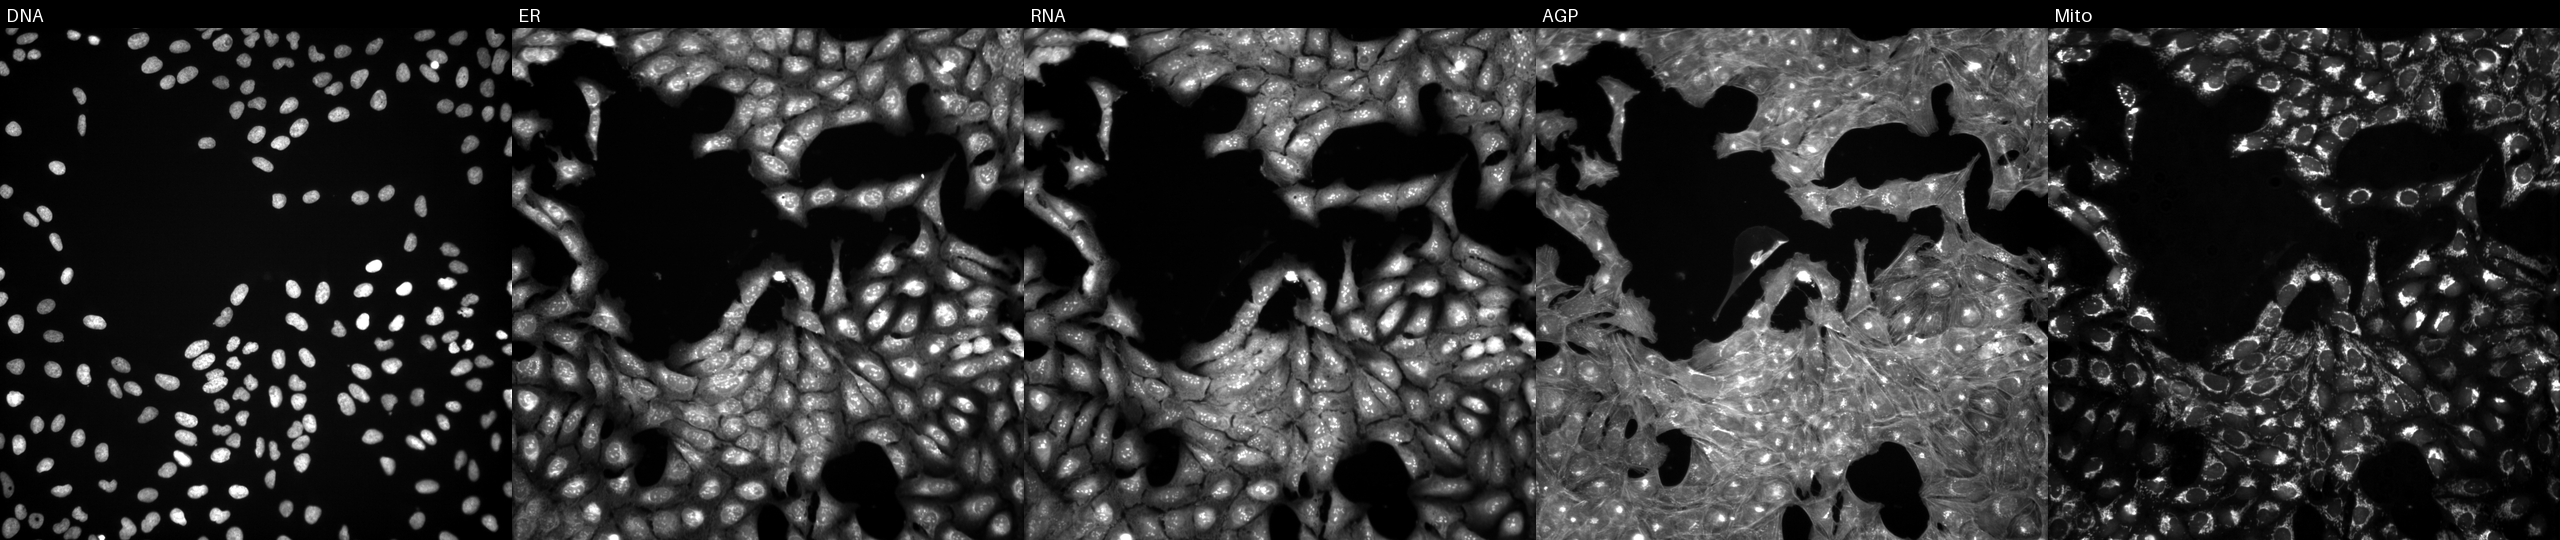
Five-channel Cell Painting image of U2OS cells treated with a small-molecule compound (InChIKey BNFRJXLZYUTIII-UHFFFAOYSA-N) (JUMP id JCP2022_007419). Panels show, left to right, Hoechst 33342, concanavalin A, SYTO 14, phalloidin and WGA, MitoTracker.